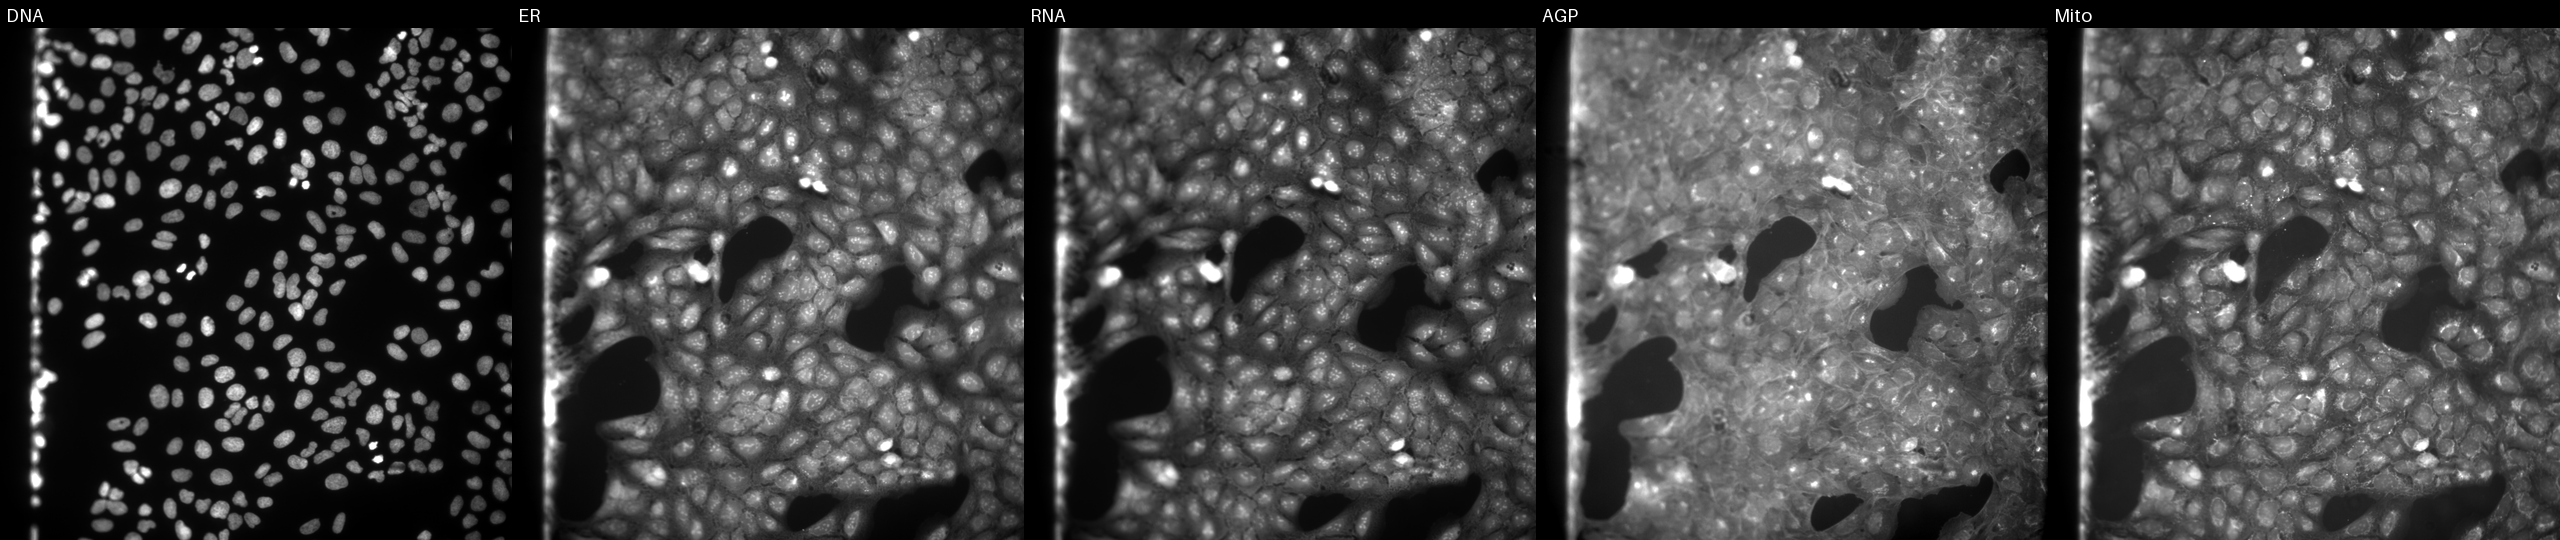
This image strip shows the five Cell Painting channels for a single field of U2OS cells perturbed with a small-molecule compound (InChIKey AKIWNJPXDHCKDF-UHFFFAOYSA-N) (JUMP id JCP2022_001980). Panels show, left to right, Hoechst 33342, concanavalin A, SYTO 14, phalloidin and WGA, MitoTracker. Source 9, plate GR00003381, well A03.